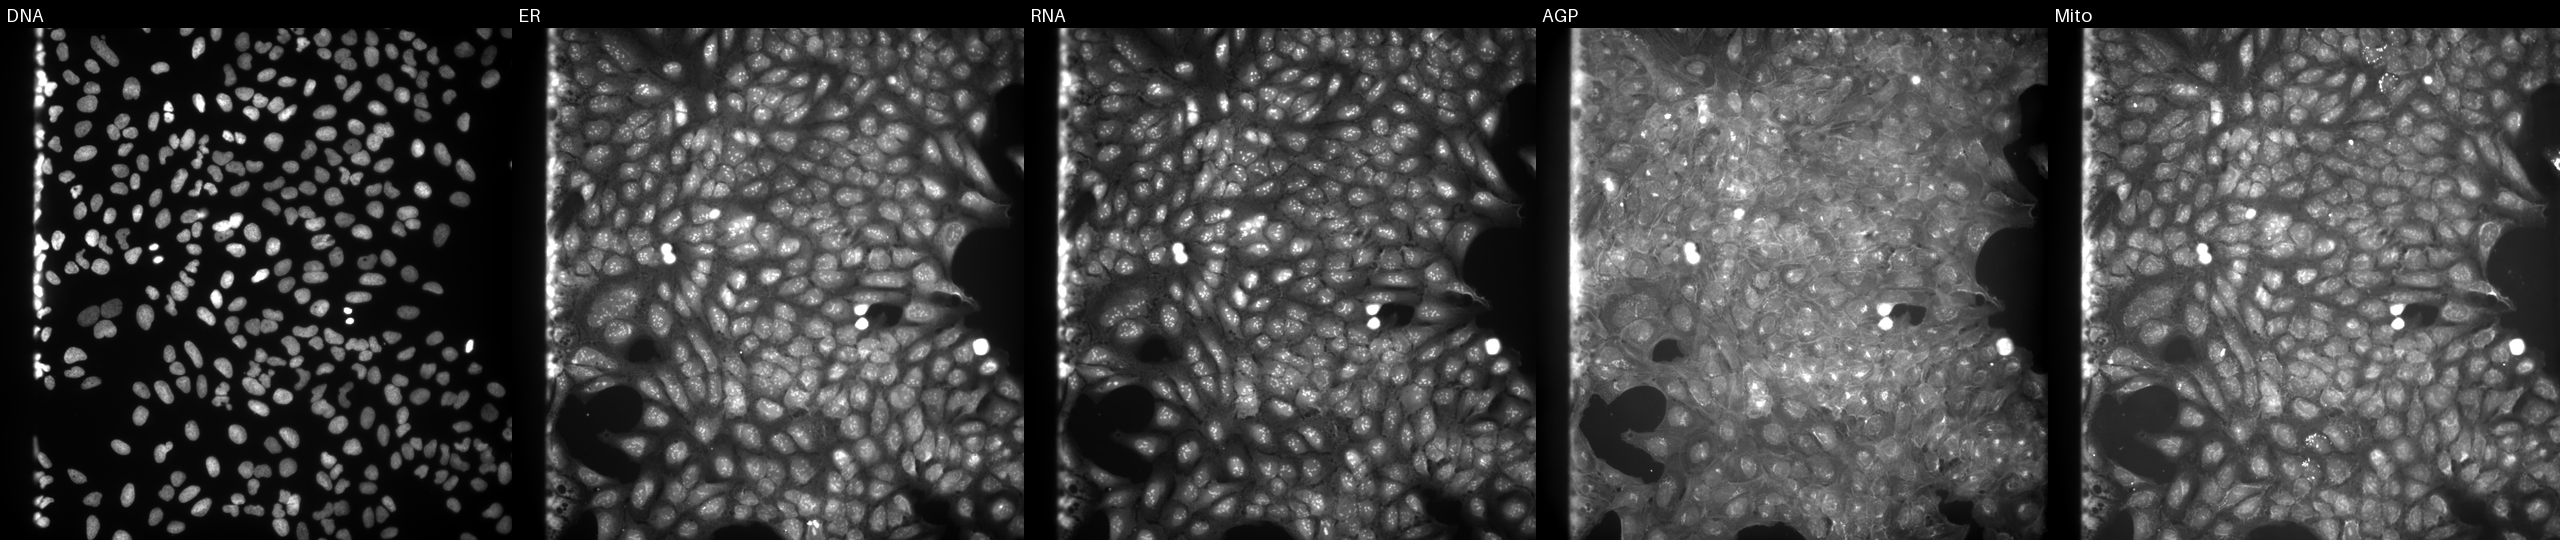
Five-channel Cell Painting image of U2OS cells treated with a small-molecule compound (InChIKey UPOWJUIGULZYIX-UHFFFAOYSA-N). From left to right: Hoechst 33342, concanavalin A, SYTO 14, phalloidin and WGA, MitoTracker. Source 9, plate GR00003382, well B09.